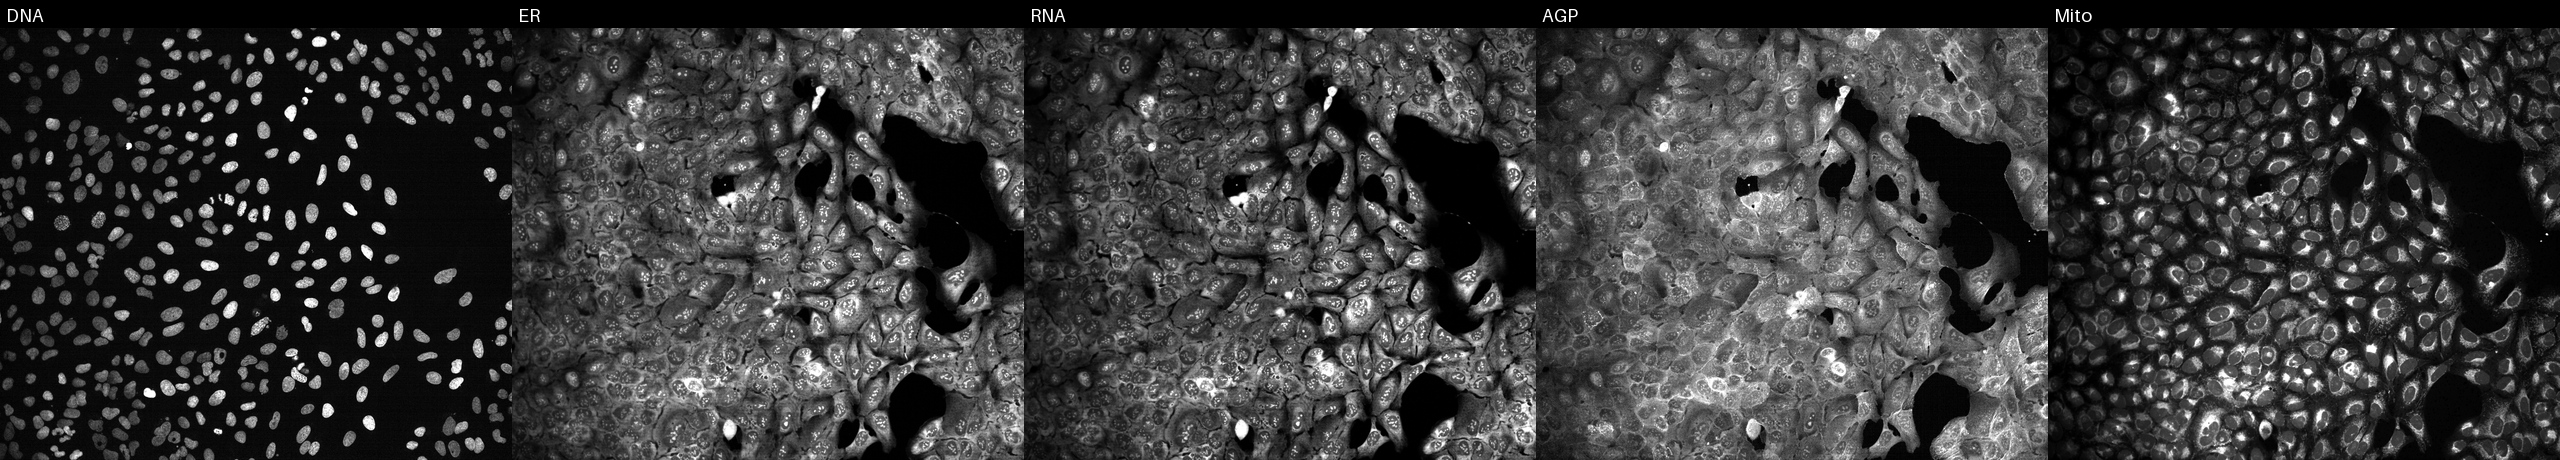
This image strip shows the five Cell Painting channels for a single field of U2OS cells with BAG4 knocked out by CRISPR (JUMP id JCP2022_800810). From left to right: Hoechst 33342, concanavalin A, SYTO 14, phalloidin and WGA, MitoTracker.